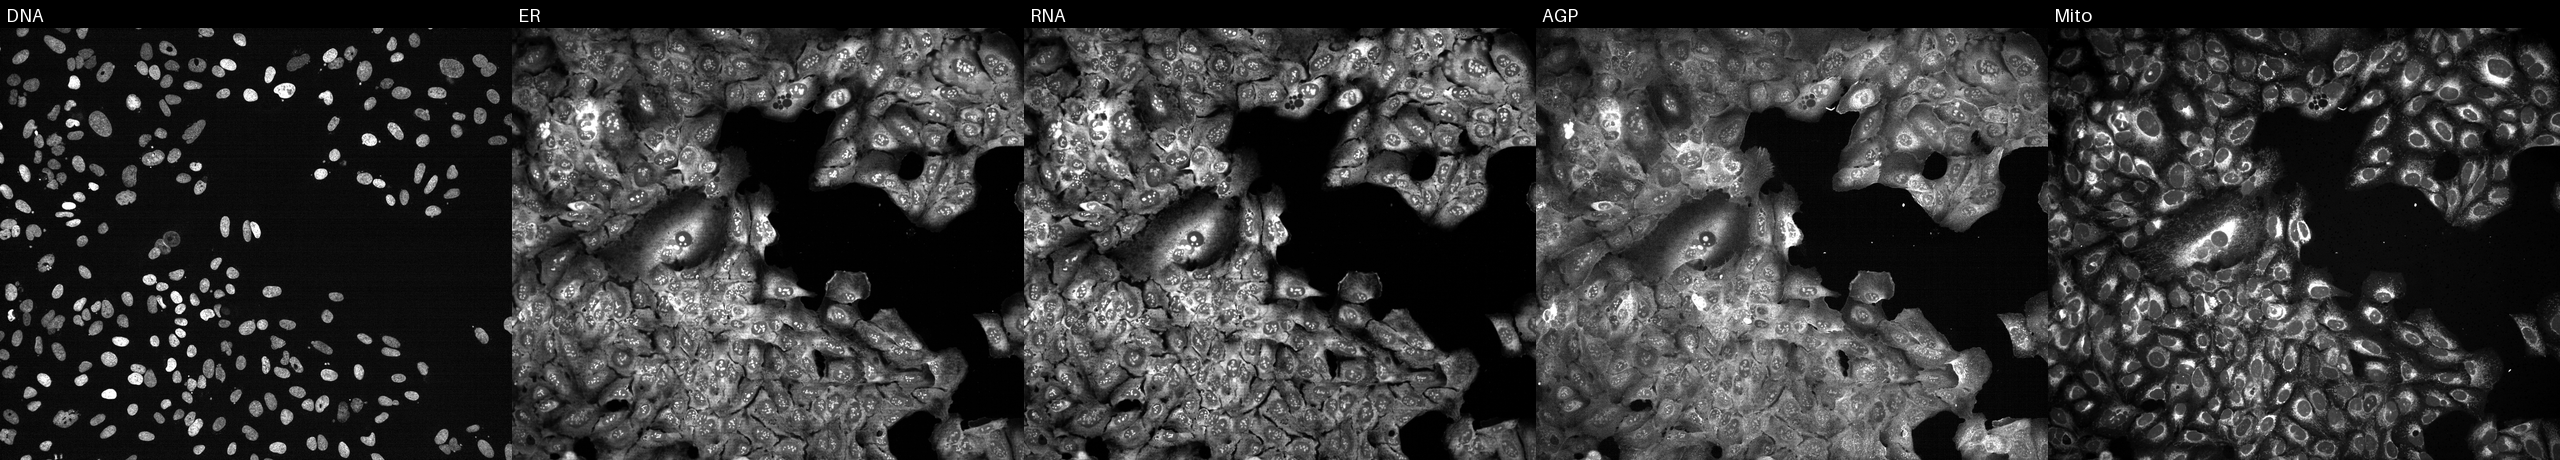
U2OS cells, Cell Painting assay, with RBBP4 knocked out by CRISPR (JUMP id JCP2022_805858). Panels show, left to right, Hoechst 33342, concanavalin A, SYTO 14, phalloidin and WGA, MitoTracker. Each panel is percentile-stretched 16-bit fluorescence. Source 13, plate CP-CC9-R4-03, well I18.